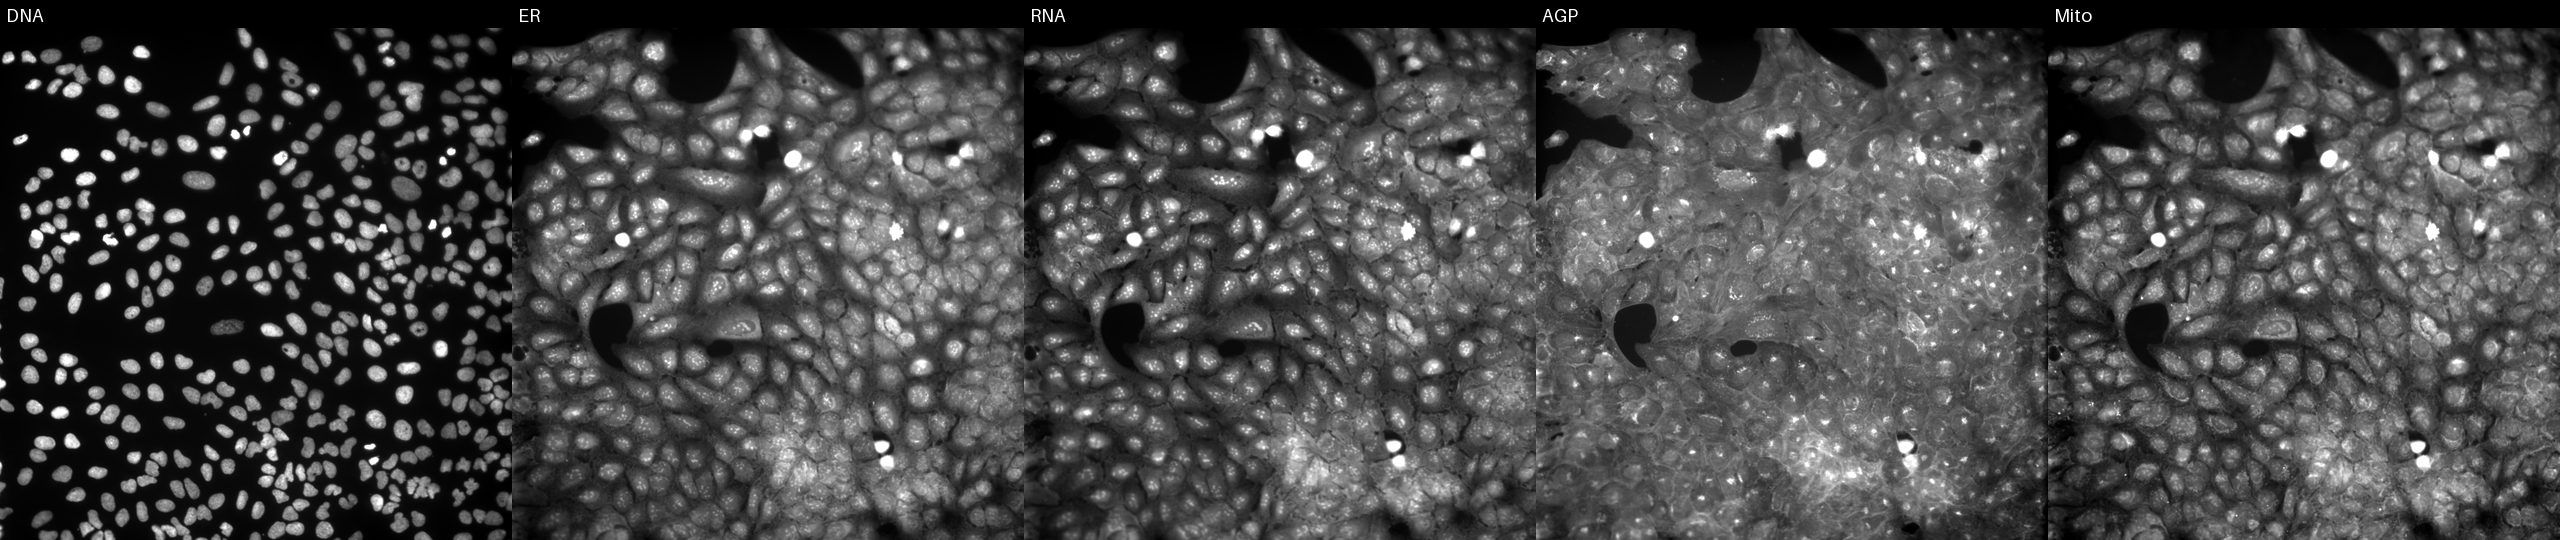
Five-channel Cell Painting image of U2OS cells perturbed with a small-molecule compound [SMILES: O=C(Oc1nsnc1N1CCOCC1)N1CCCCC1]. Channels (left→right): Hoechst 33342, concanavalin A, SYTO 14, phalloidin and WGA, MitoTracker.